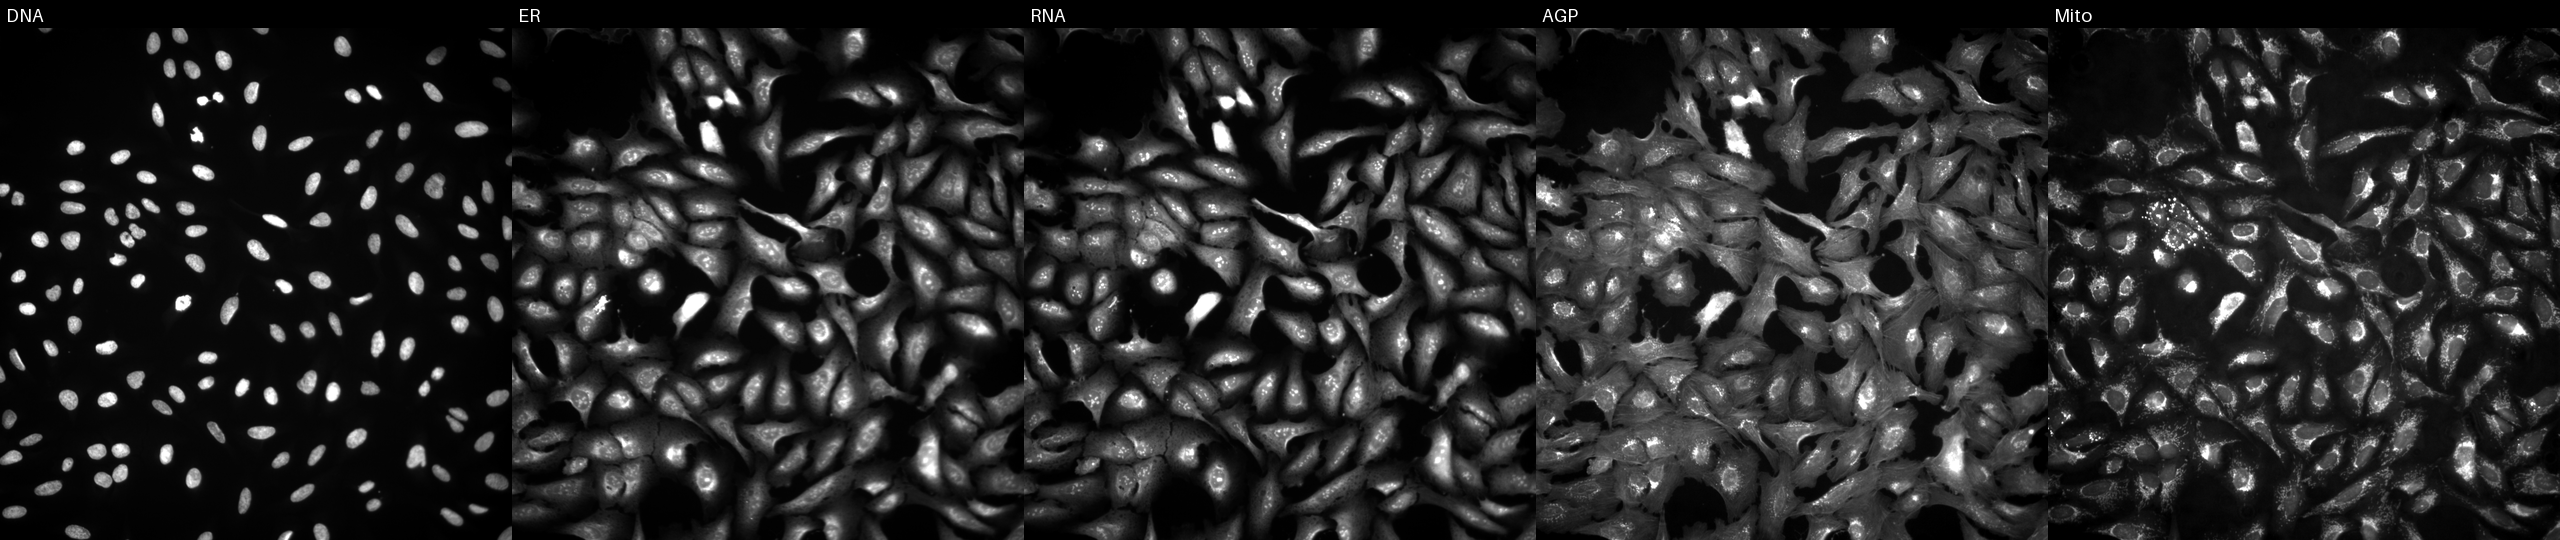
Five-channel Cell Painting image of U2OS cells with CBX8 overexpressed (ORF). Channels (left→right): DNA (nuclei); ER (endoplasmic reticulum); RNA (nucleoli and cytoplasmic RNA); AGP (actin cytoskeleton, Golgi, and plasma membrane); Mito (mitochondria).